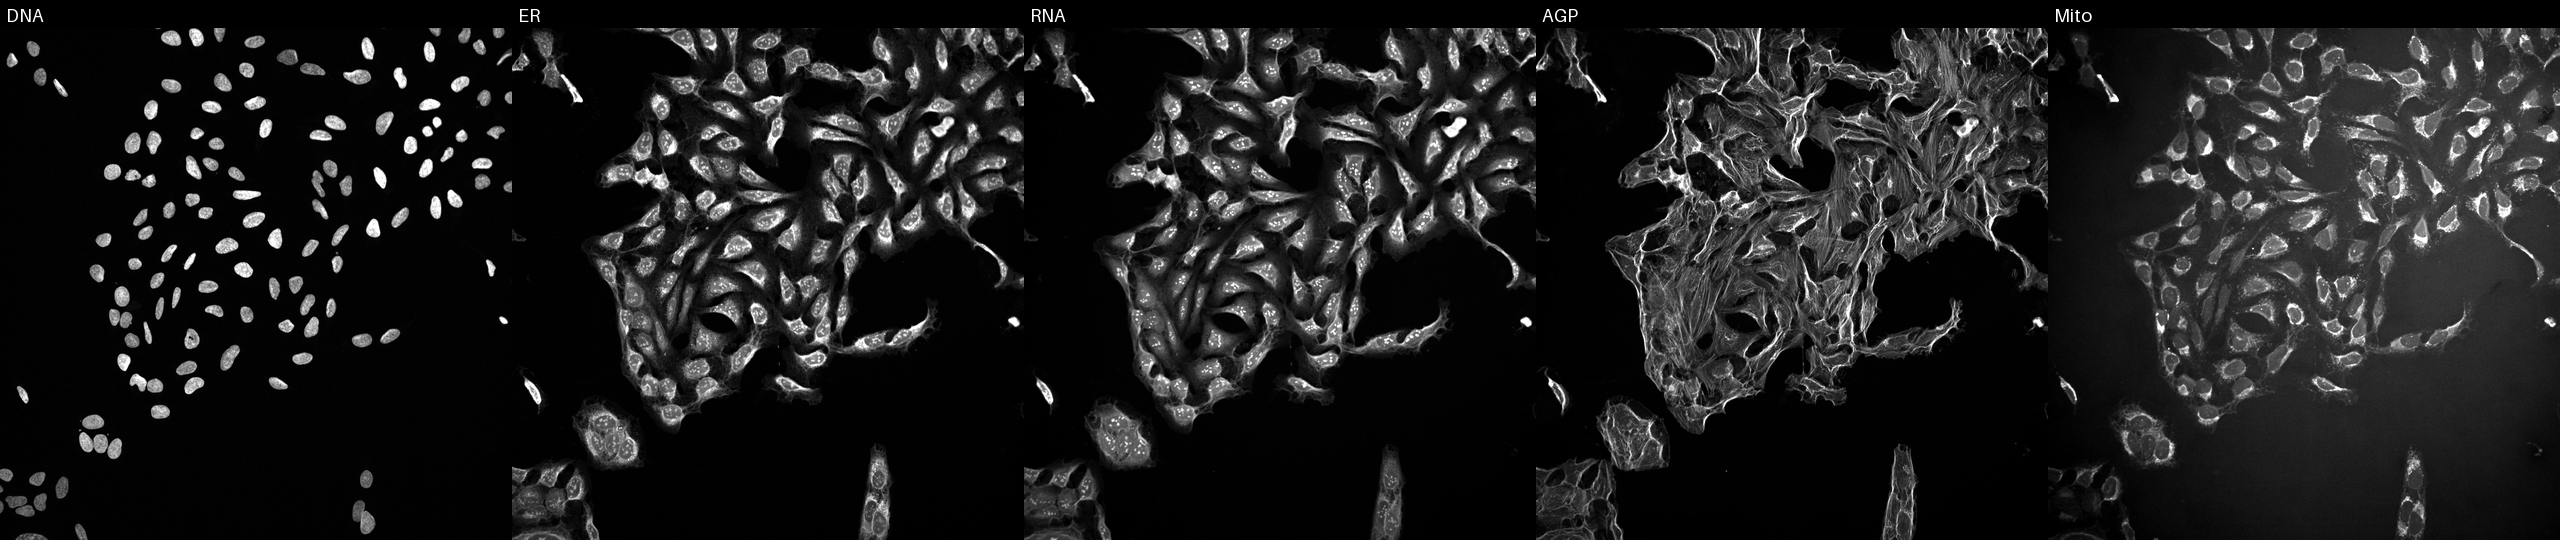
U2OS cells, Cell Painting assay, treated with a small-molecule compound (InChIKey UPWGQKDVAURUGE-UHFFFAOYSA-N) (JUMP id JCP2022_090768). Channels (left→right): Hoechst 33342, concanavalin A, SYTO 14, phalloidin and WGA, MitoTracker. Each panel is percentile-stretched 16-bit fluorescence.